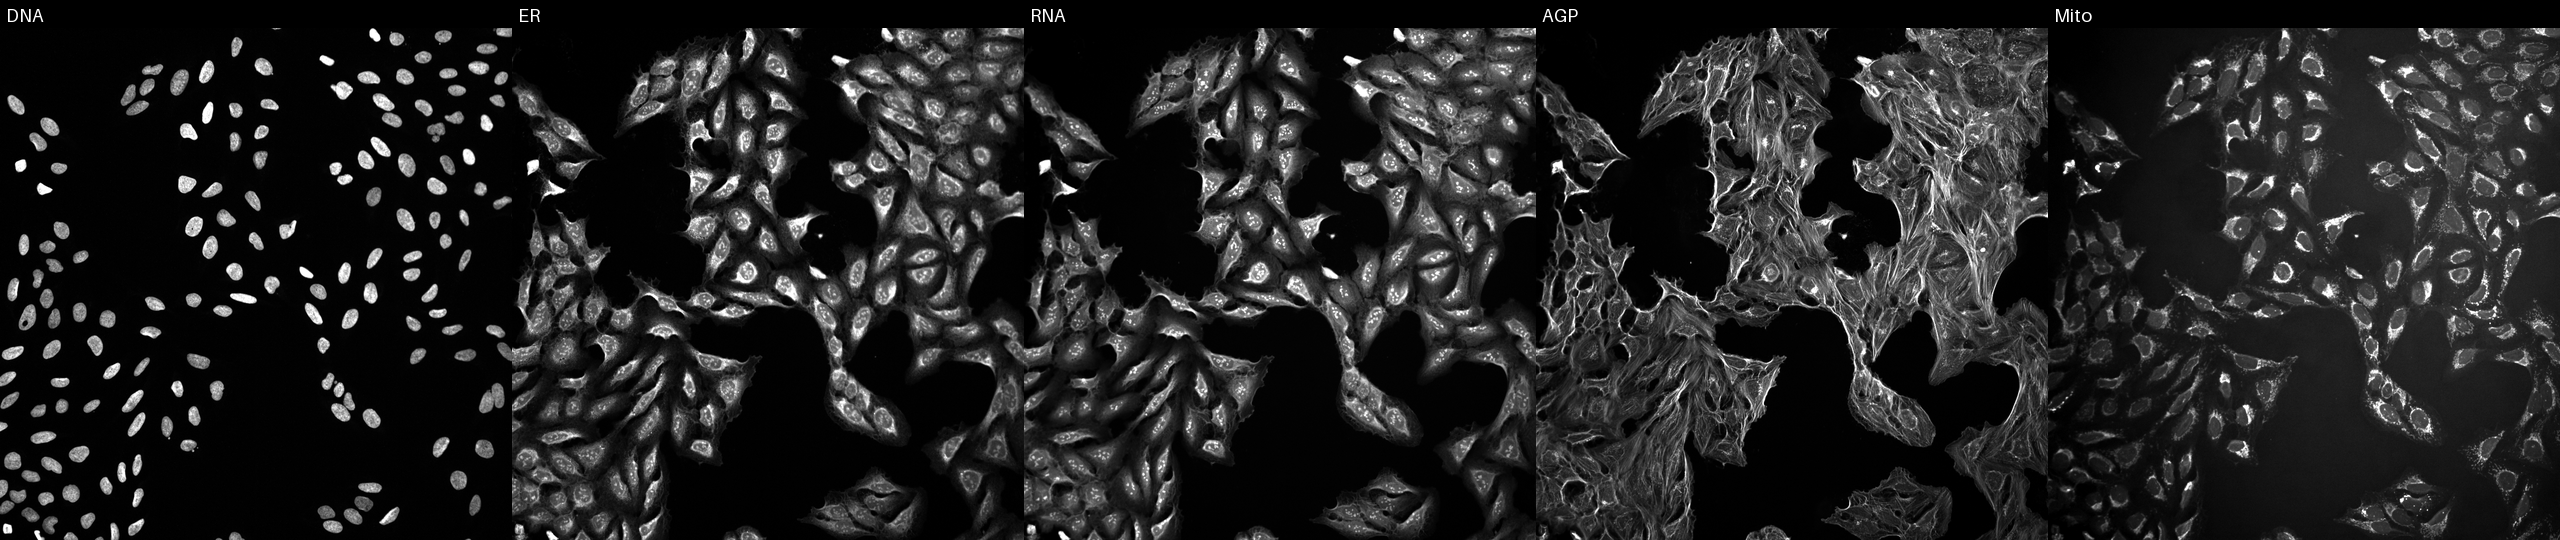
High-content fluorescence microscopy (Cell Painting). Cell line: U2OS. Perturbation: perturbed with a small-molecule compound (InChIKey PIWKPBJCKXDKJR-UHFFFAOYSA-N). Channels (left→right): Hoechst 33342, concanavalin A, SYTO 14, phalloidin and WGA, MitoTracker.